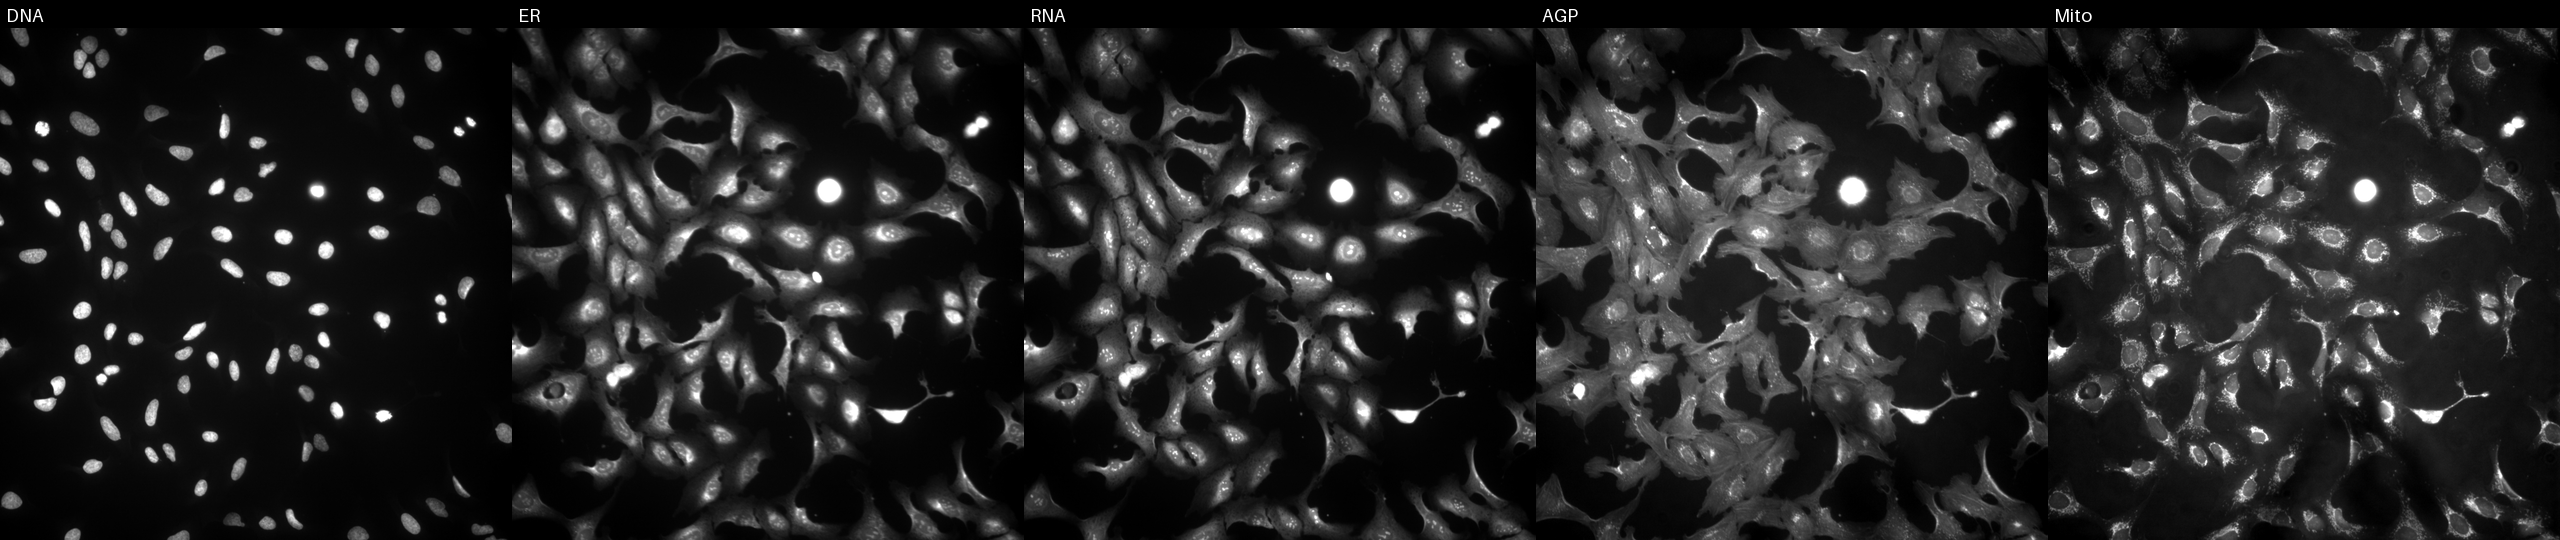
This image strip shows the five Cell Painting channels for a single field of U2OS cells with PPARG overexpressed (ORF). Channels (left→right): DNA, ER, RNA, AGP, and Mito. Source 4, plate BR00123506, well J08.